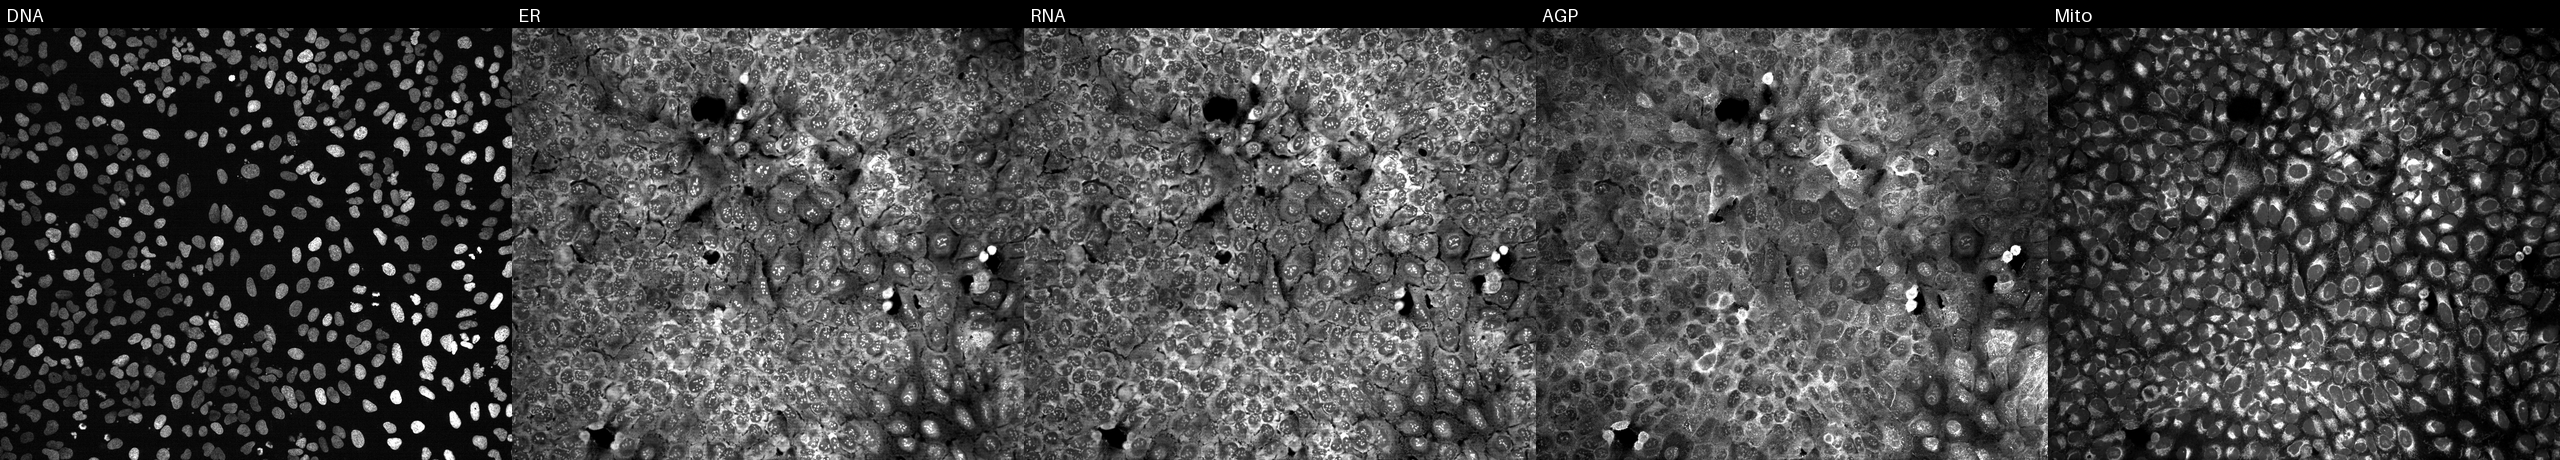
U2OS cells, Cell Painting assay, following CRISPR knockout of SLC12A1. From left to right: DNA (nuclei); ER (endoplasmic reticulum); RNA (nucleoli and cytoplasmic RNA); AGP (actin cytoskeleton, Golgi, and plasma membrane); Mito (mitochondria). Each panel is percentile-stretched 16-bit fluorescence. Source 13, plate CP-CC9-R4-03, well H05.